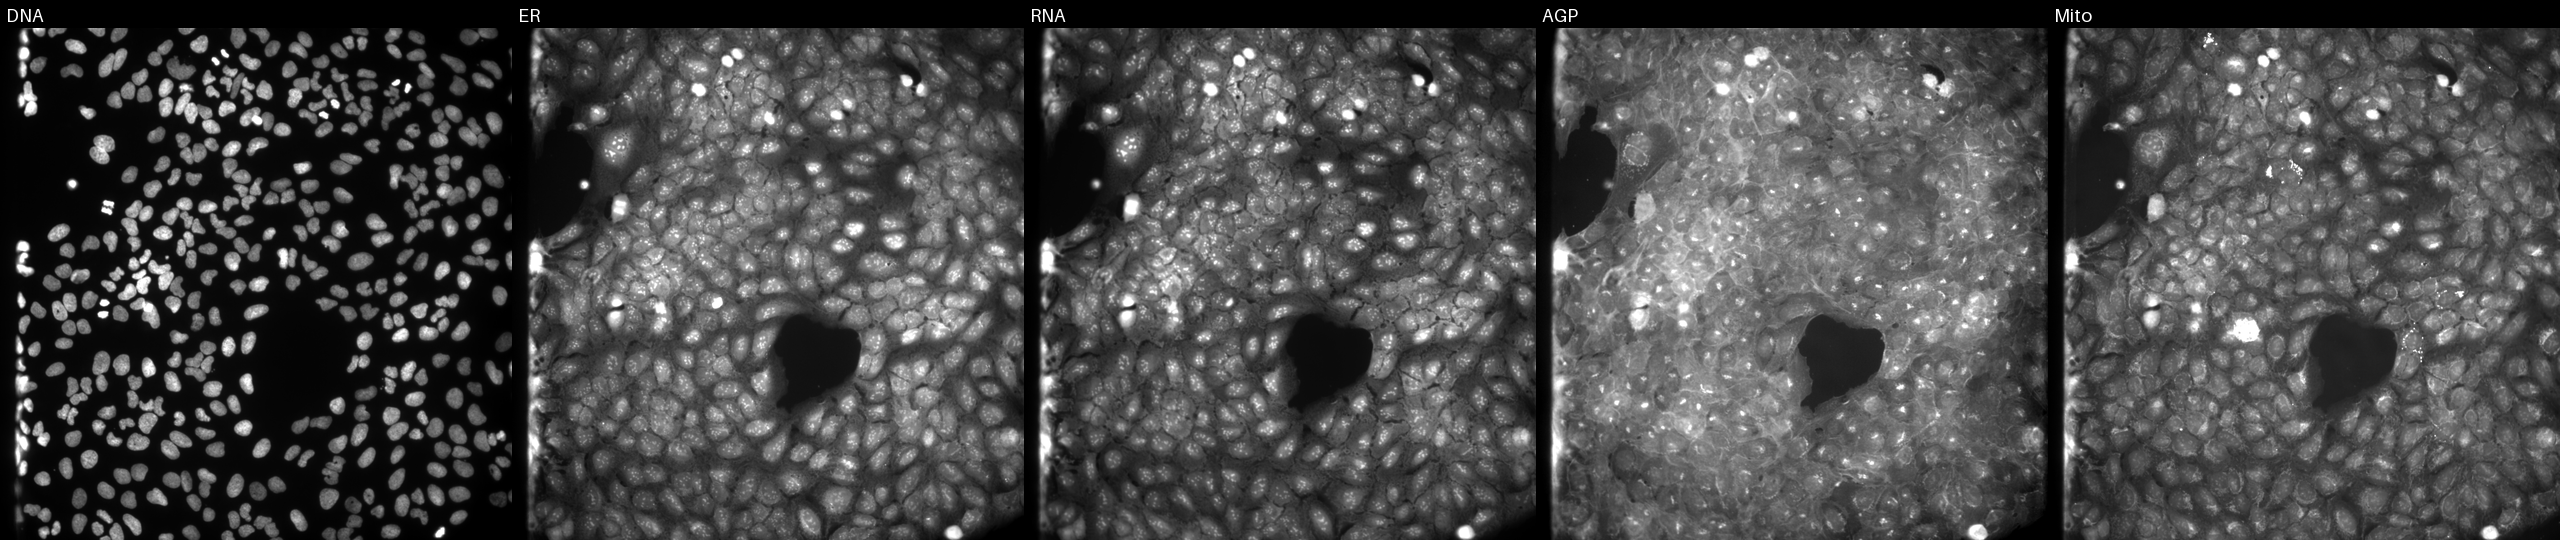
JUMP Cell Painting — COMPOUND plate. U2OS cells exposed to a small-molecule compound (InChIKey WVYFKGQGPGZCIS-UHFFFAOYSA-N) (JUMP id JCP2022_101558). Channels (left→right): Hoechst 33342, concanavalin A, SYTO 14, phalloidin and WGA, MitoTracker. Source 9, plate GR00003381, well H10.